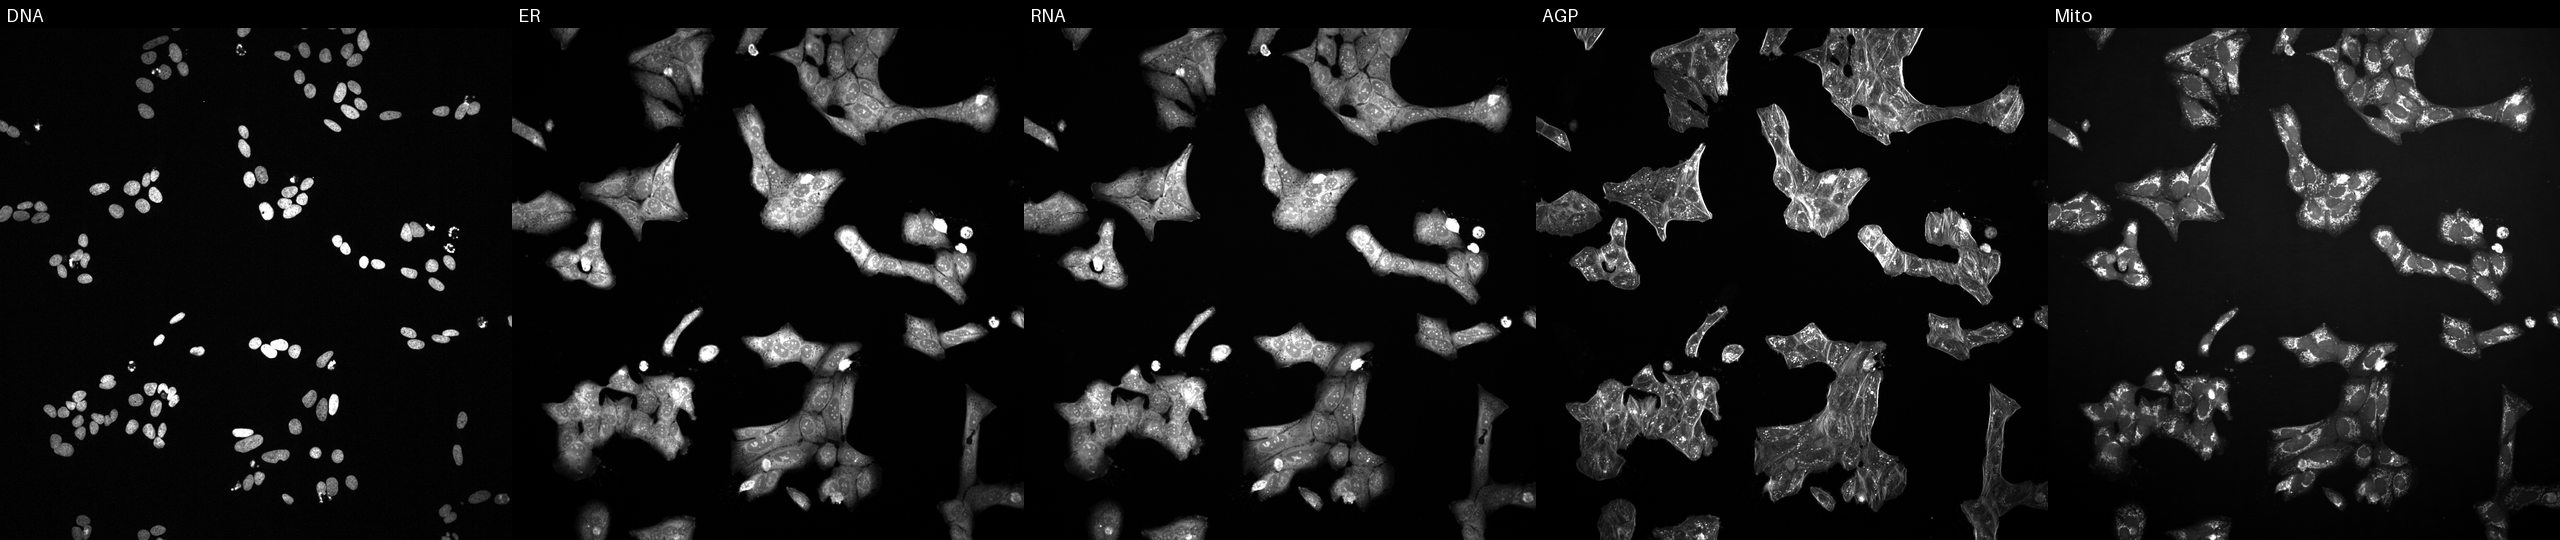
High-content fluorescence microscopy (Cell Painting). Cell line: U2OS. Perturbation: treated with a small-molecule compound (InChIKey NBTNHSGBRGTFJS-UHFFFAOYSA-N) (JUMP id JCP2022_057971). From left to right: DNA (nuclei); ER (endoplasmic reticulum); RNA (nucleoli and cytoplasmic RNA); AGP (actin cytoskeleton, Golgi, and plasma membrane); Mito (mitochondria).